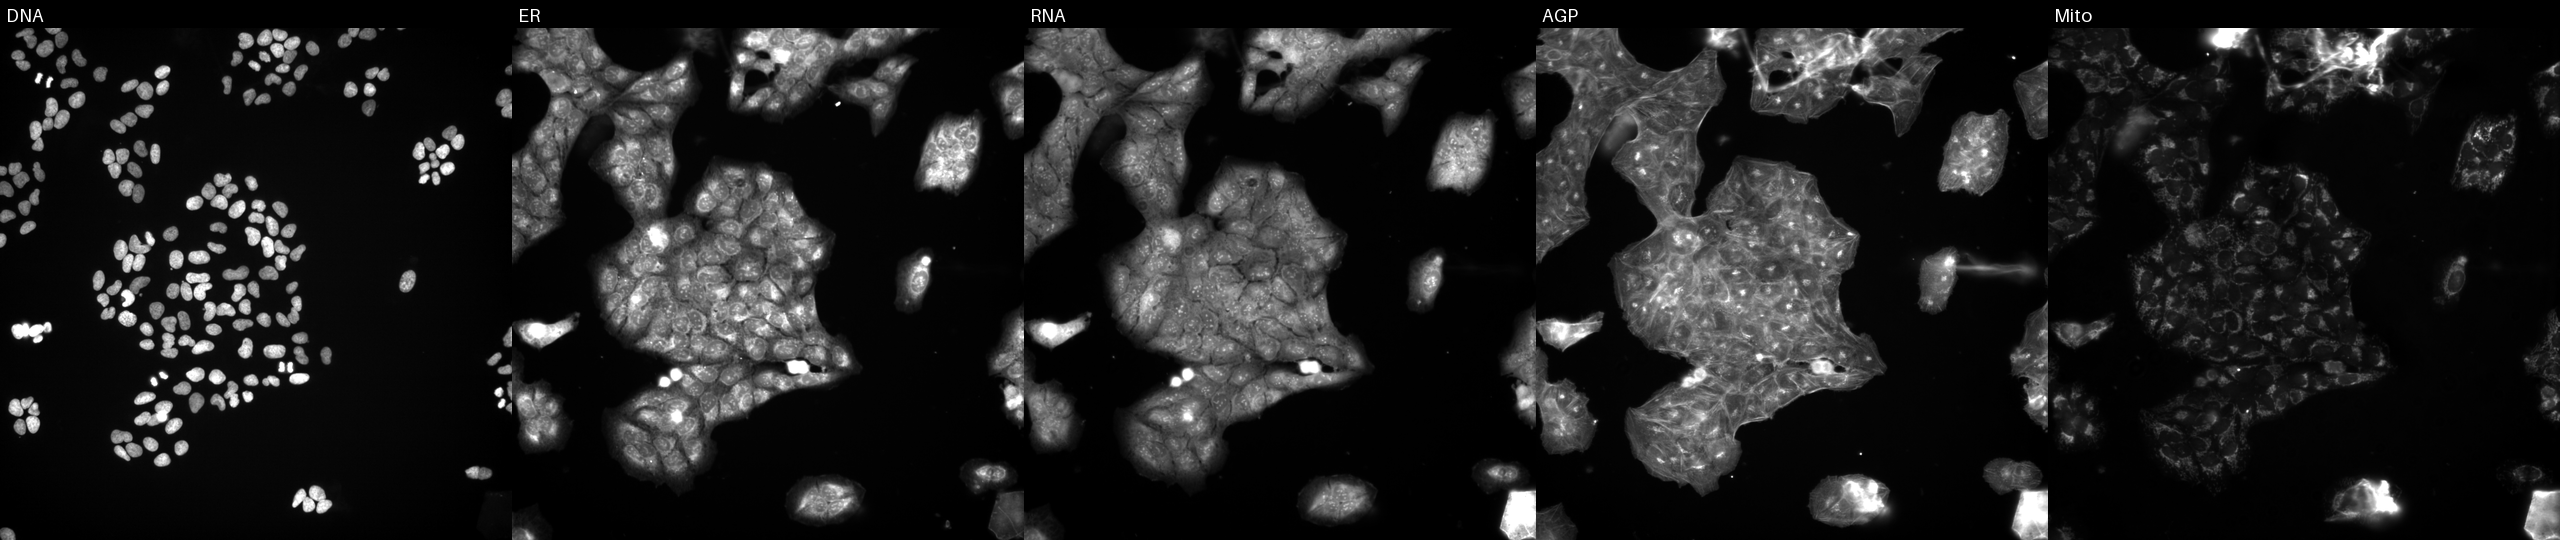
U2OS cells, Cell Painting assay, perturbed with a small-molecule compound (InChIKey PBBRWFOVCUAONR-UHFFFAOYSA-N). From left to right: DNA (nuclei); ER (endoplasmic reticulum); RNA (nucleoli and cytoplasmic RNA); AGP (actin cytoskeleton, Golgi, and plasma membrane); Mito (mitochondria). Each panel is percentile-stretched 16-bit fluorescence. Source 3, plate JCPQC053, well C03.